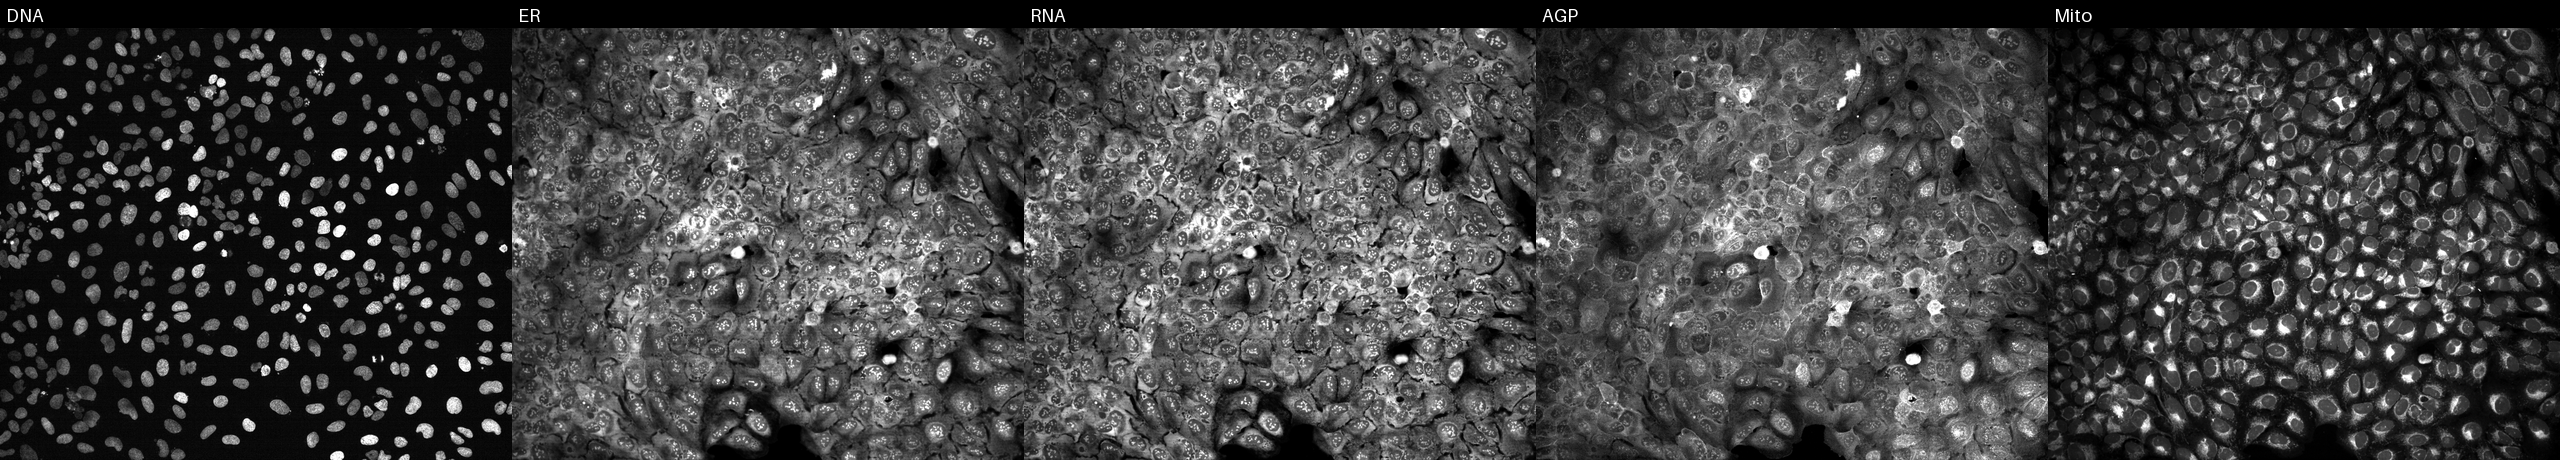
U2OS cells, Cell Painting assay, following CRISPR knockout of PCCB (JUMP id JCP2022_804952). The five panels, left to right, show DNA (nuclei); ER (endoplasmic reticulum); RNA (nucleoli and cytoplasmic RNA); AGP (actin cytoskeleton, Golgi, and plasma membrane); Mito (mitochondria). Each panel is percentile-stretched 16-bit fluorescence. Source 13, plate CP-CC9-R4-03, well B22.